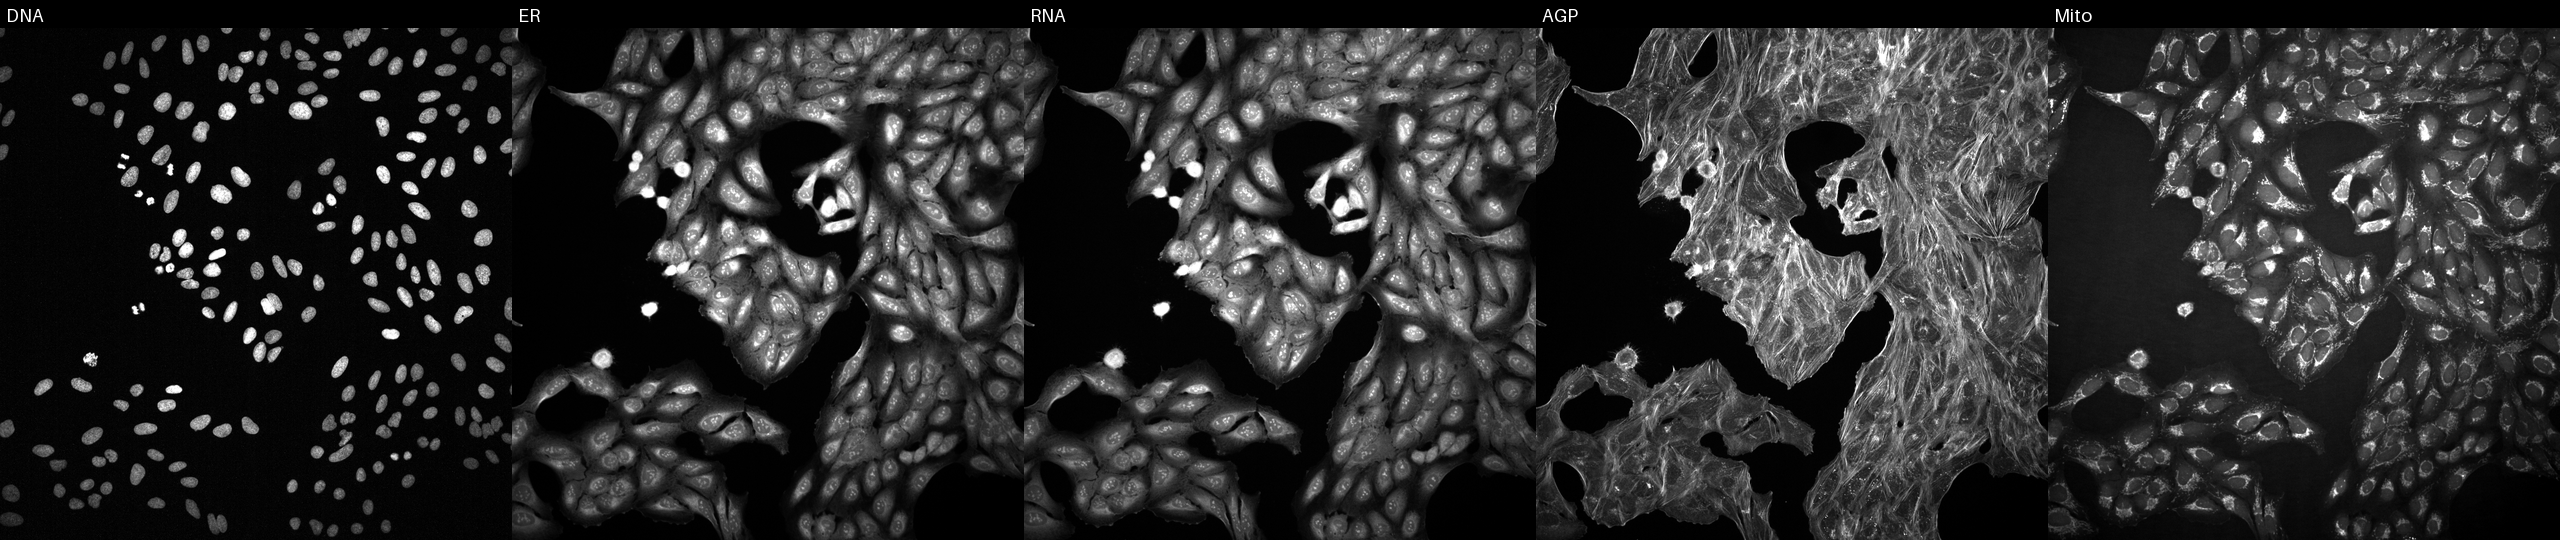
Five-channel Cell Painting image of U2OS cells perturbed with a small-molecule compound (InChIKey CDZYKTICINSQKM-UHFFFAOYSA-N) (JUMP id JCP2022_010512). Panels show, left to right, DNA, ER, RNA, AGP, and Mito.